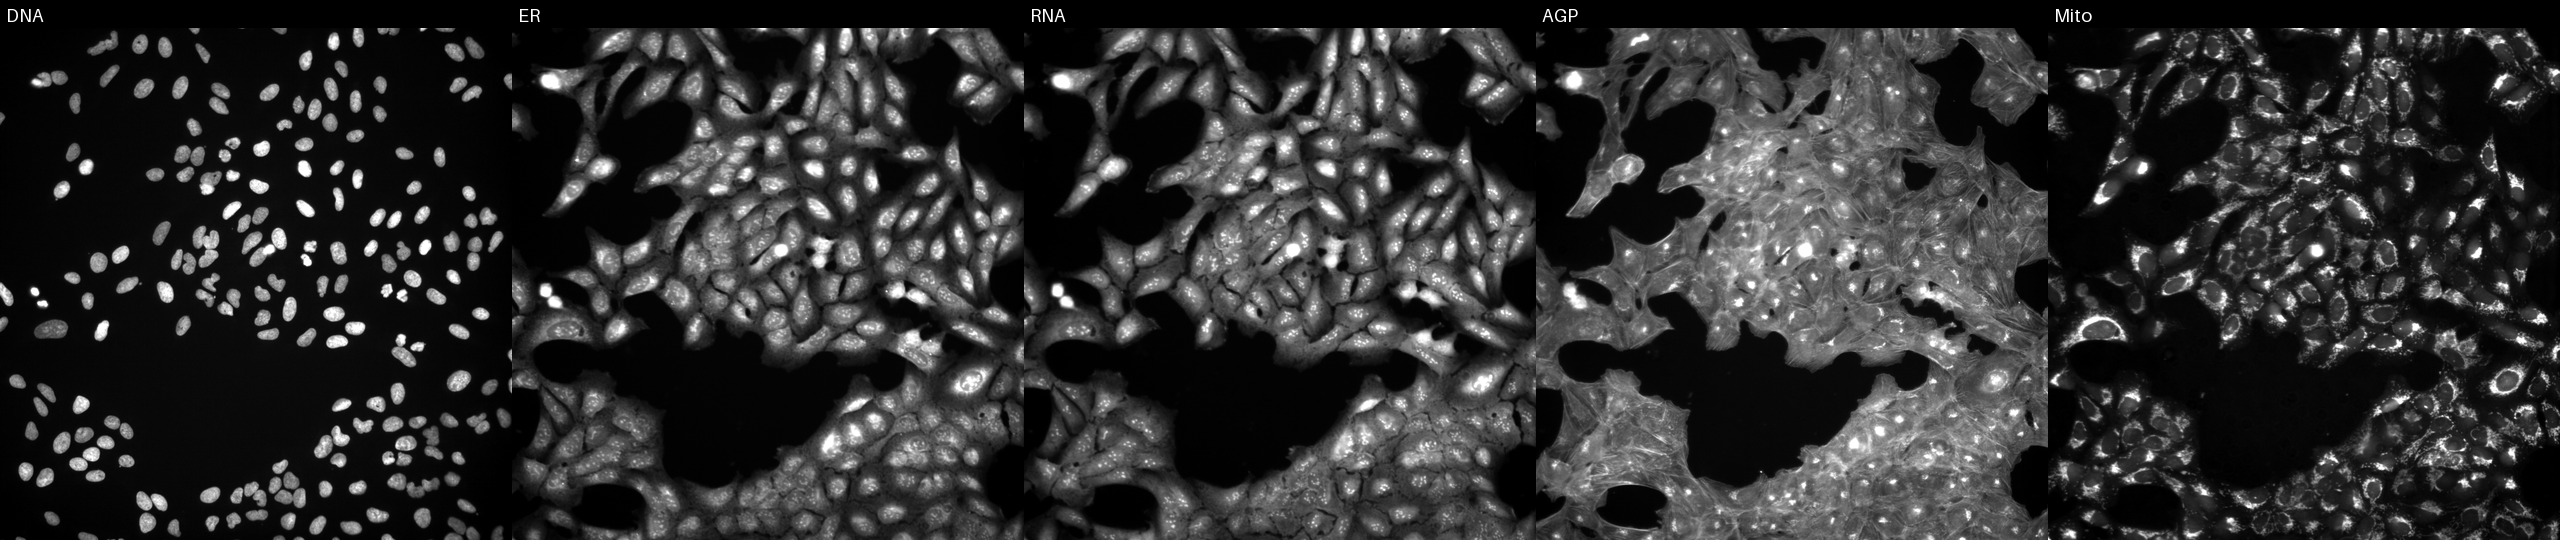
From left to right: Hoechst 33342, concanavalin A, SYTO 14, phalloidin and WGA, MitoTracker. U2OS osteosarcoma cells exposed to DMSO alone as a negative control. Cell Painting assay, JUMP-CP dataset. Source 3, plate JCPQC051, well D03.